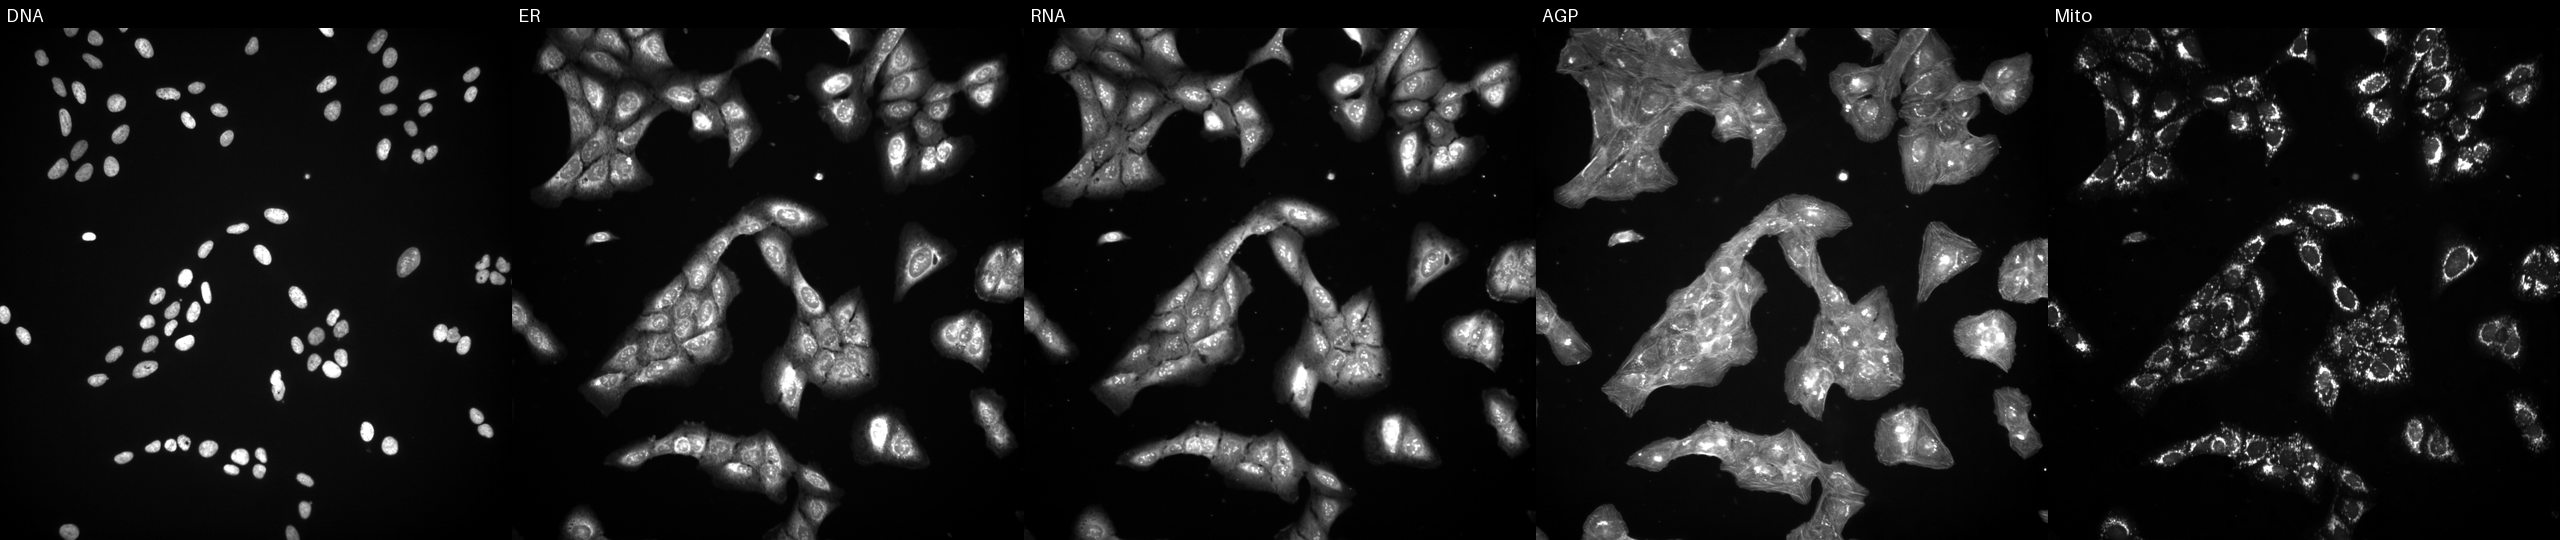
JUMP Cell Painting — COMPOUND plate. U2OS cells exposed to a small-molecule compound (InChIKey LERMIPDQTUVJBE-UHFFFAOYSA-N). Panels show, left to right, DNA (nuclei); ER (endoplasmic reticulum); RNA (nucleoli and cytoplasmic RNA); AGP (actin cytoskeleton, Golgi, and plasma membrane); Mito (mitochondria).